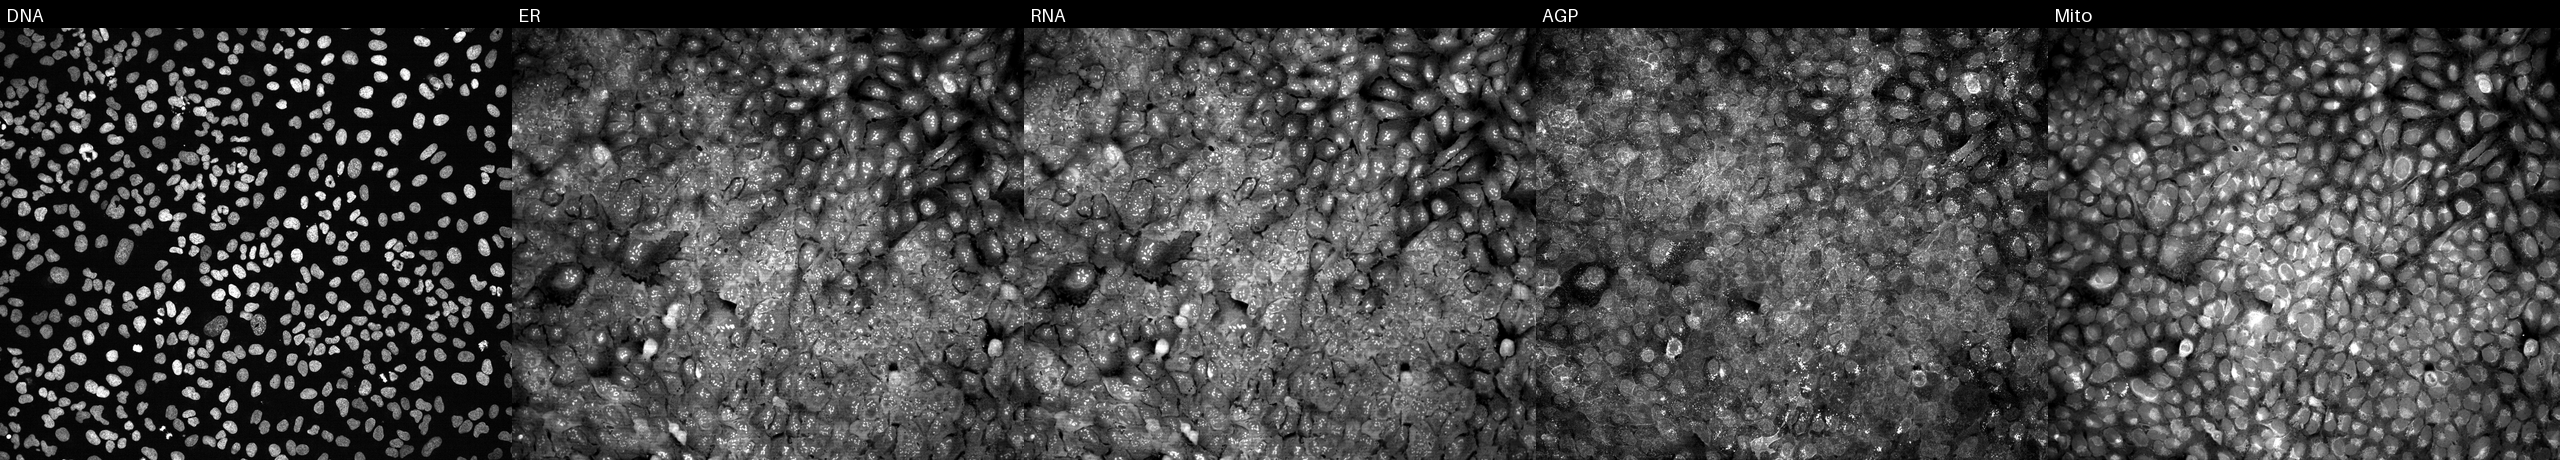
JUMP Cell Painting — CRISPR plate. U2OS cells with BMP2 knocked out by CRISPR. Panels show, left to right, DNA, ER, RNA, AGP, and Mito.